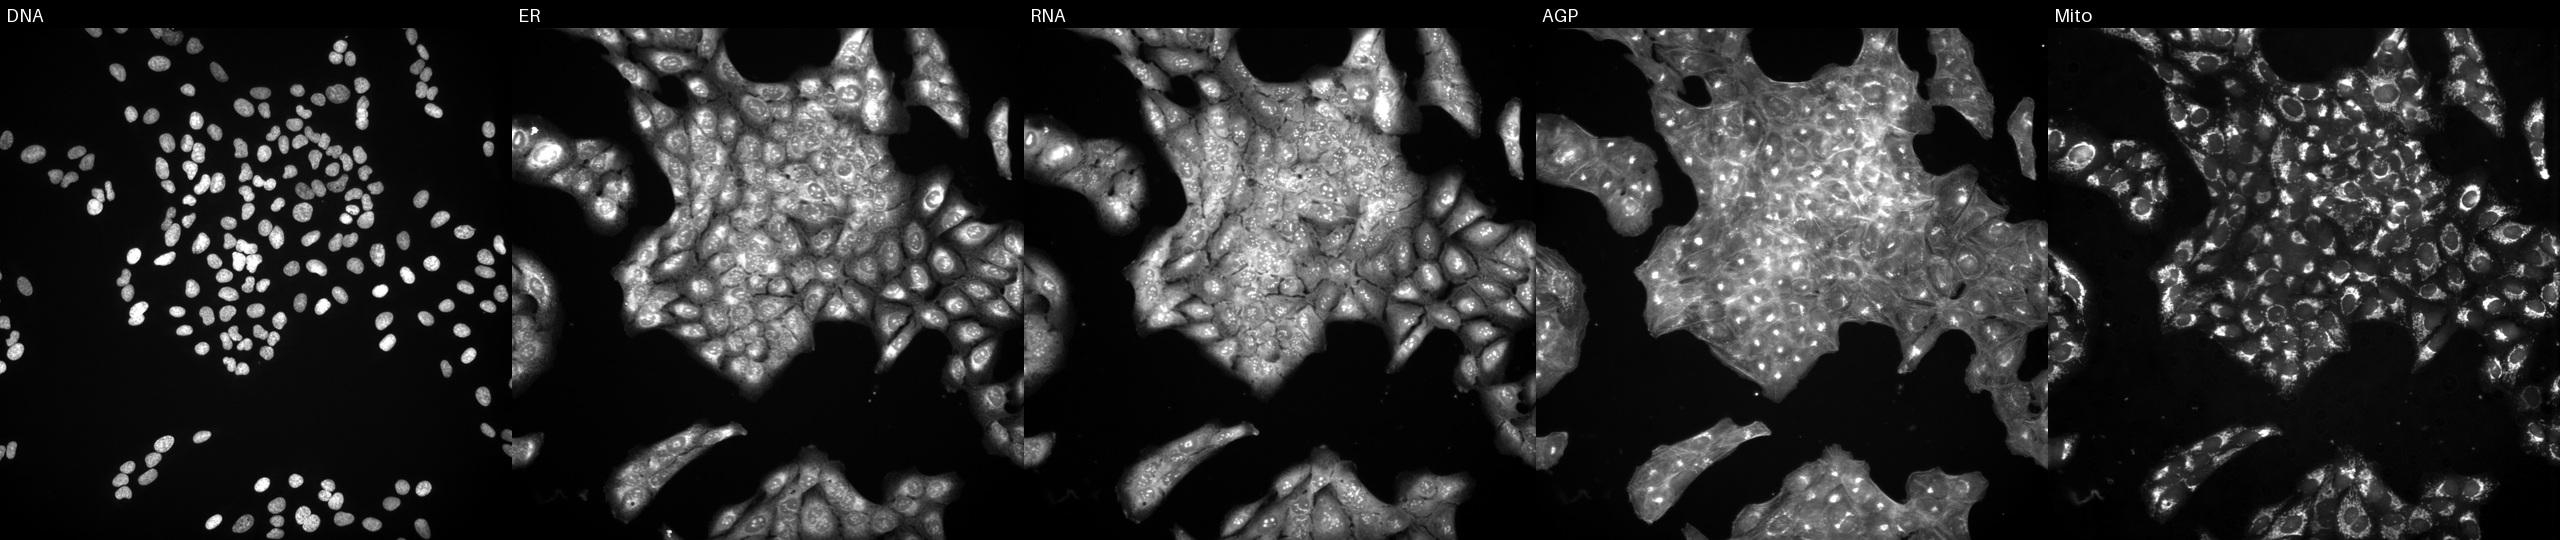
This image strip shows the five Cell Painting channels for a single field of U2OS cells treated with a small-molecule compound (InChIKey UVXFVKPLLNBRNZ-UHFFFAOYSA-N) (JUMP id JCP2022_091932). Panels show, left to right, DNA (nuclei); ER (endoplasmic reticulum); RNA (nucleoli and cytoplasmic RNA); AGP (actin cytoskeleton, Golgi, and plasma membrane); Mito (mitochondria).